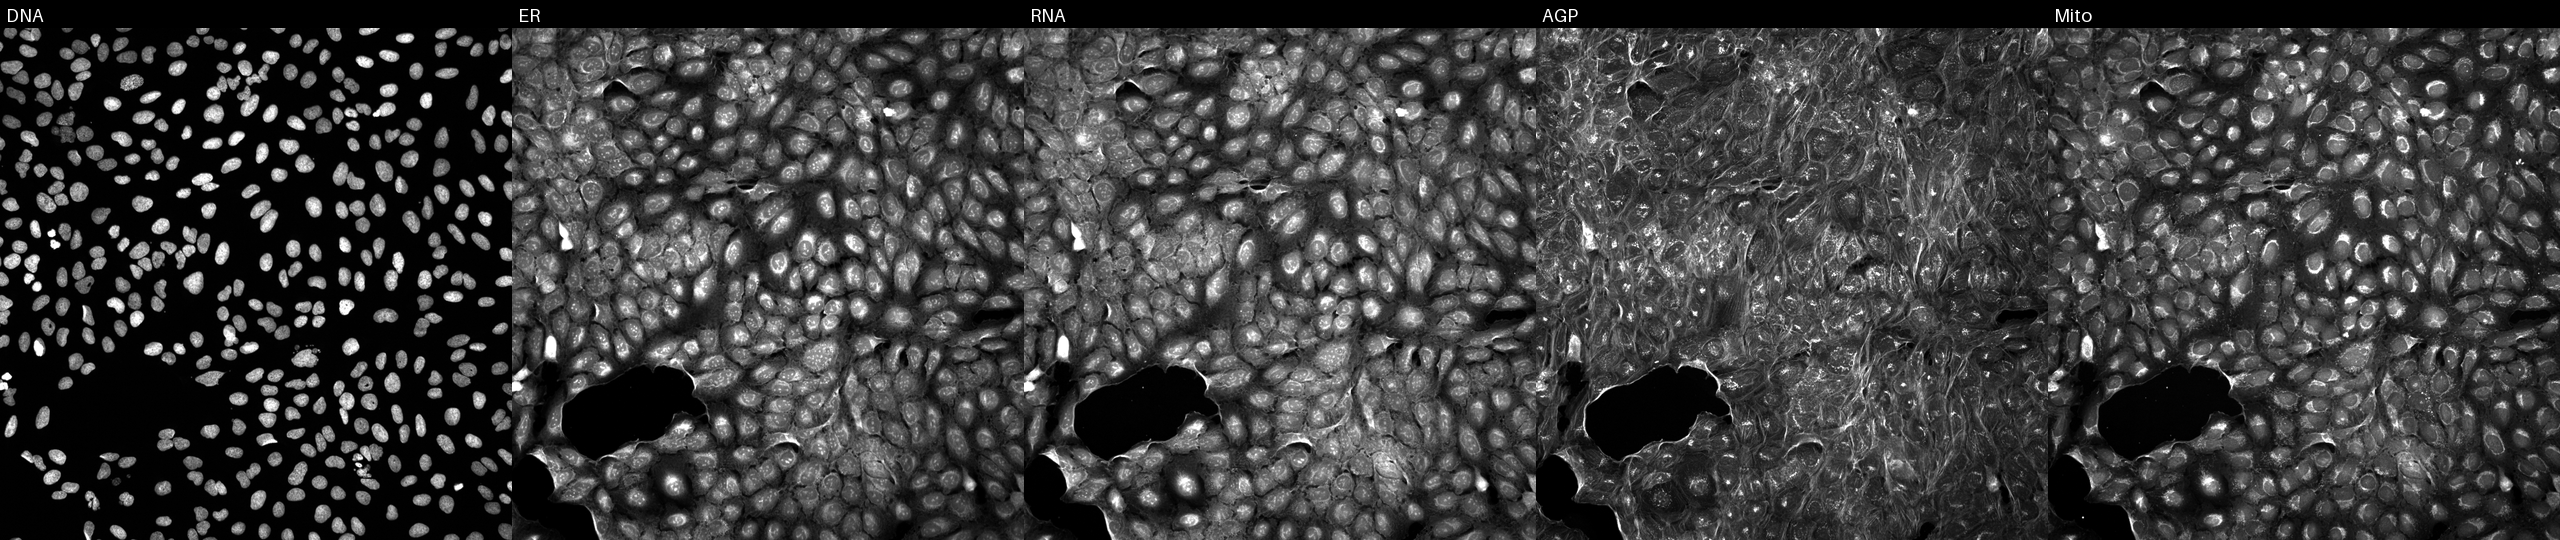
U2OS cells, Cell Painting assay, treated with a small-molecule compound (InChIKey YIFPIEKYGAZOTB-UHFFFAOYSA-N) [SMILES: CC(NC(=O)Nc1ccccc1OCc1cscn1)c1cccc(Cl)c1]. Channels (left→right): DNA, ER, RNA, AGP, and Mito. Each panel is percentile-stretched 16-bit fluorescence.